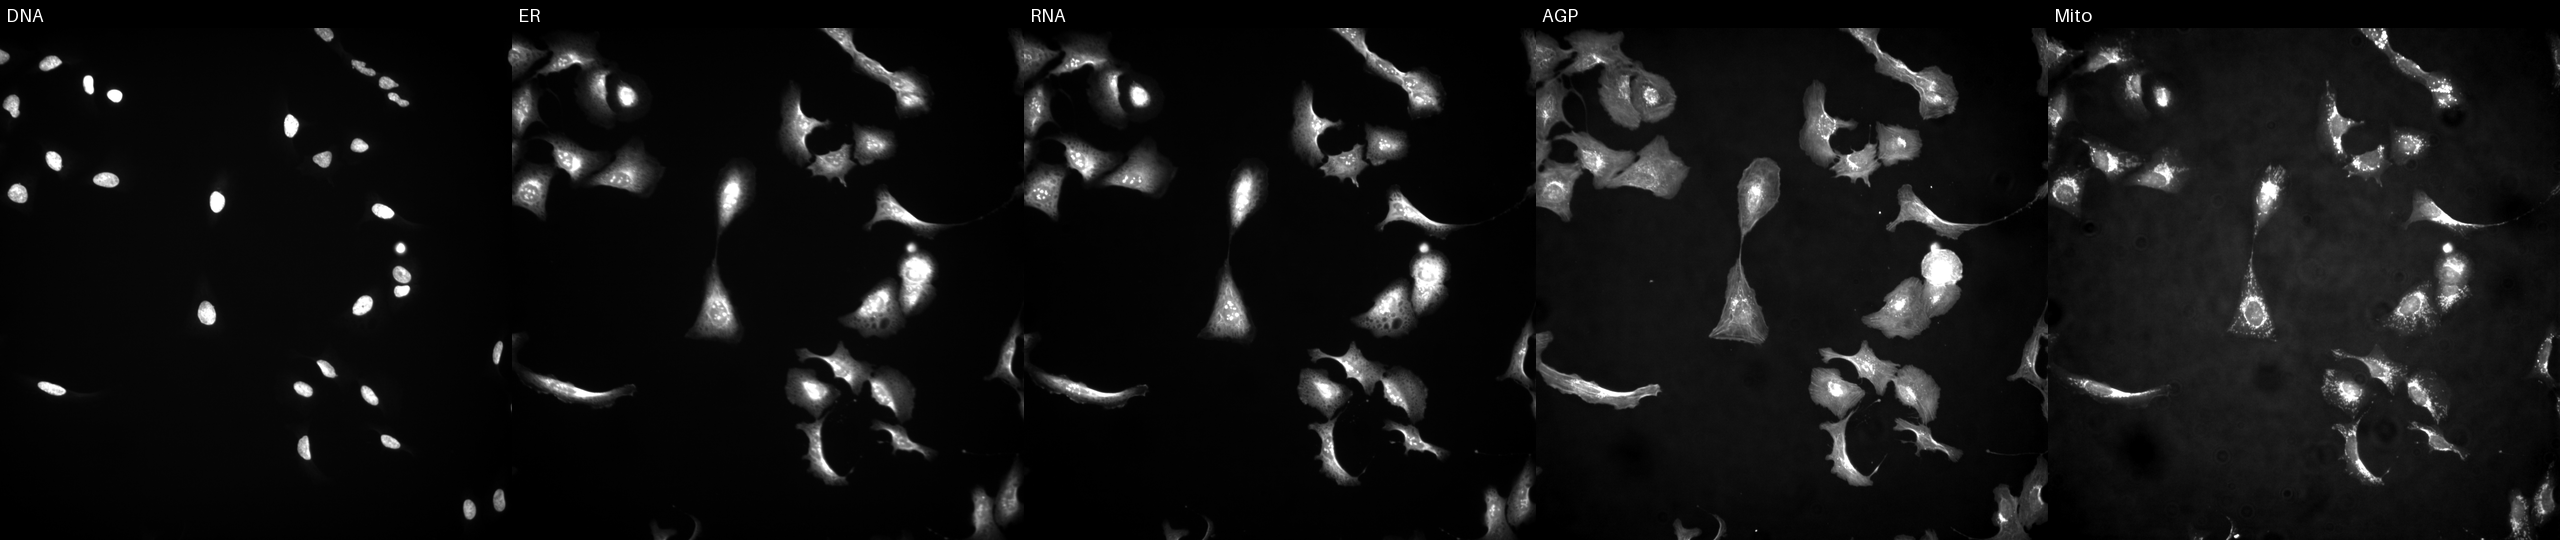
Five-channel Cell Painting image of U2OS cells in an empty control well (no perturbation). From left to right: Hoechst 33342, concanavalin A, SYTO 14, phalloidin and WGA, MitoTracker.